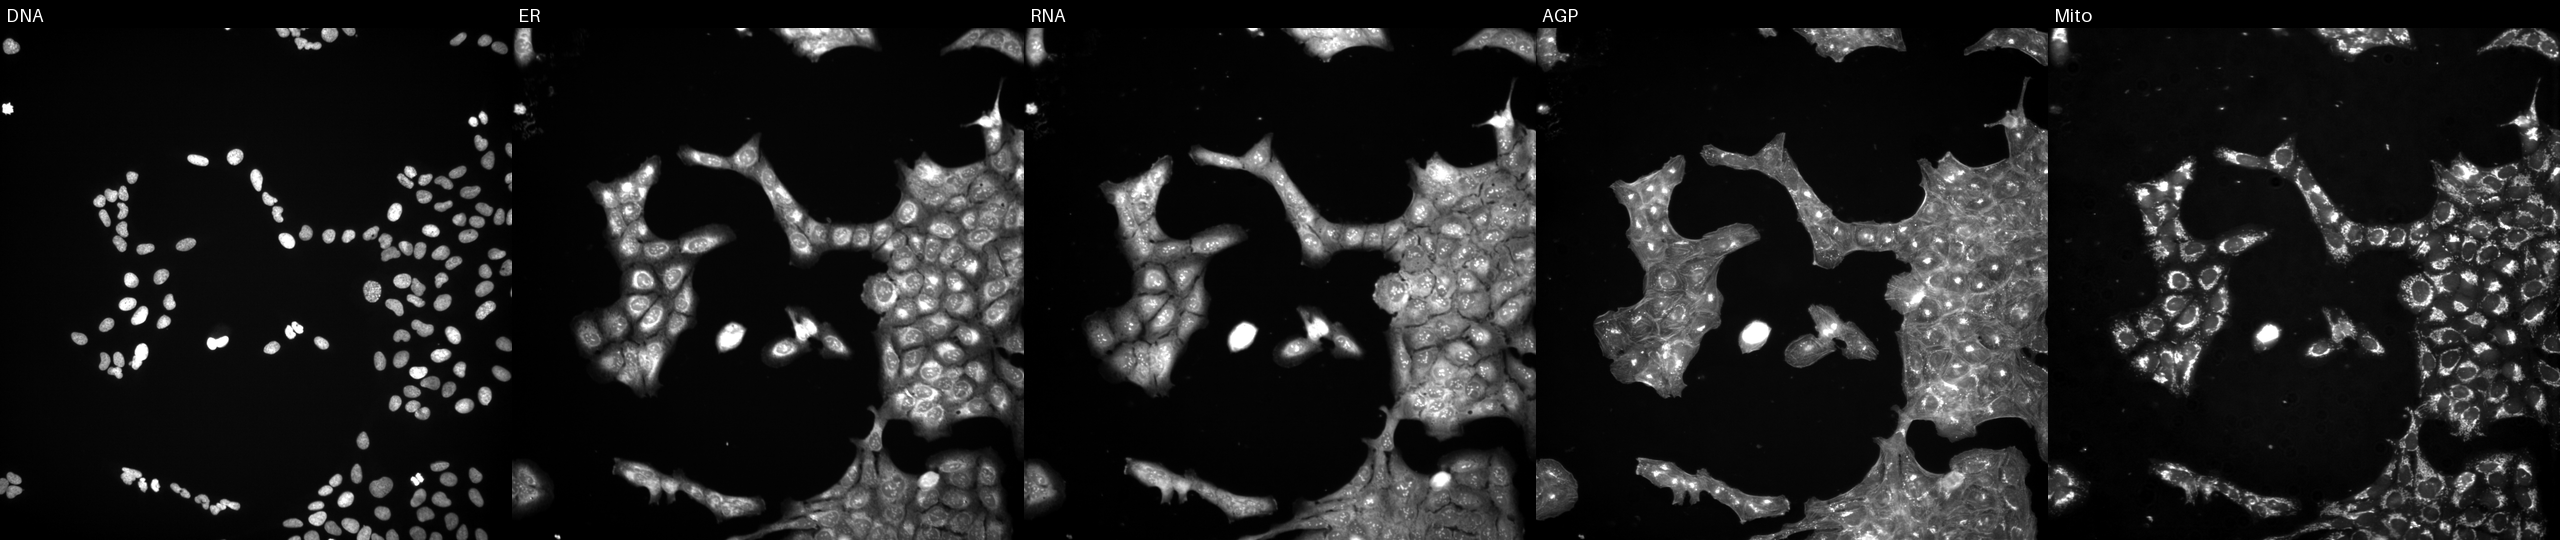
The five panels, left to right, show DNA (nuclei); ER (endoplasmic reticulum); RNA (nucleoli and cytoplasmic RNA); AGP (actin cytoskeleton, Golgi, and plasma membrane); Mito (mitochondria). U2OS osteosarcoma cells treated with a small-molecule compound (InChIKey AOMWIMNEQQNCCX-UHFFFAOYSA-N). Cell Painting assay, JUMP-CP dataset. Source 3, plate BR5867a3, well N13.